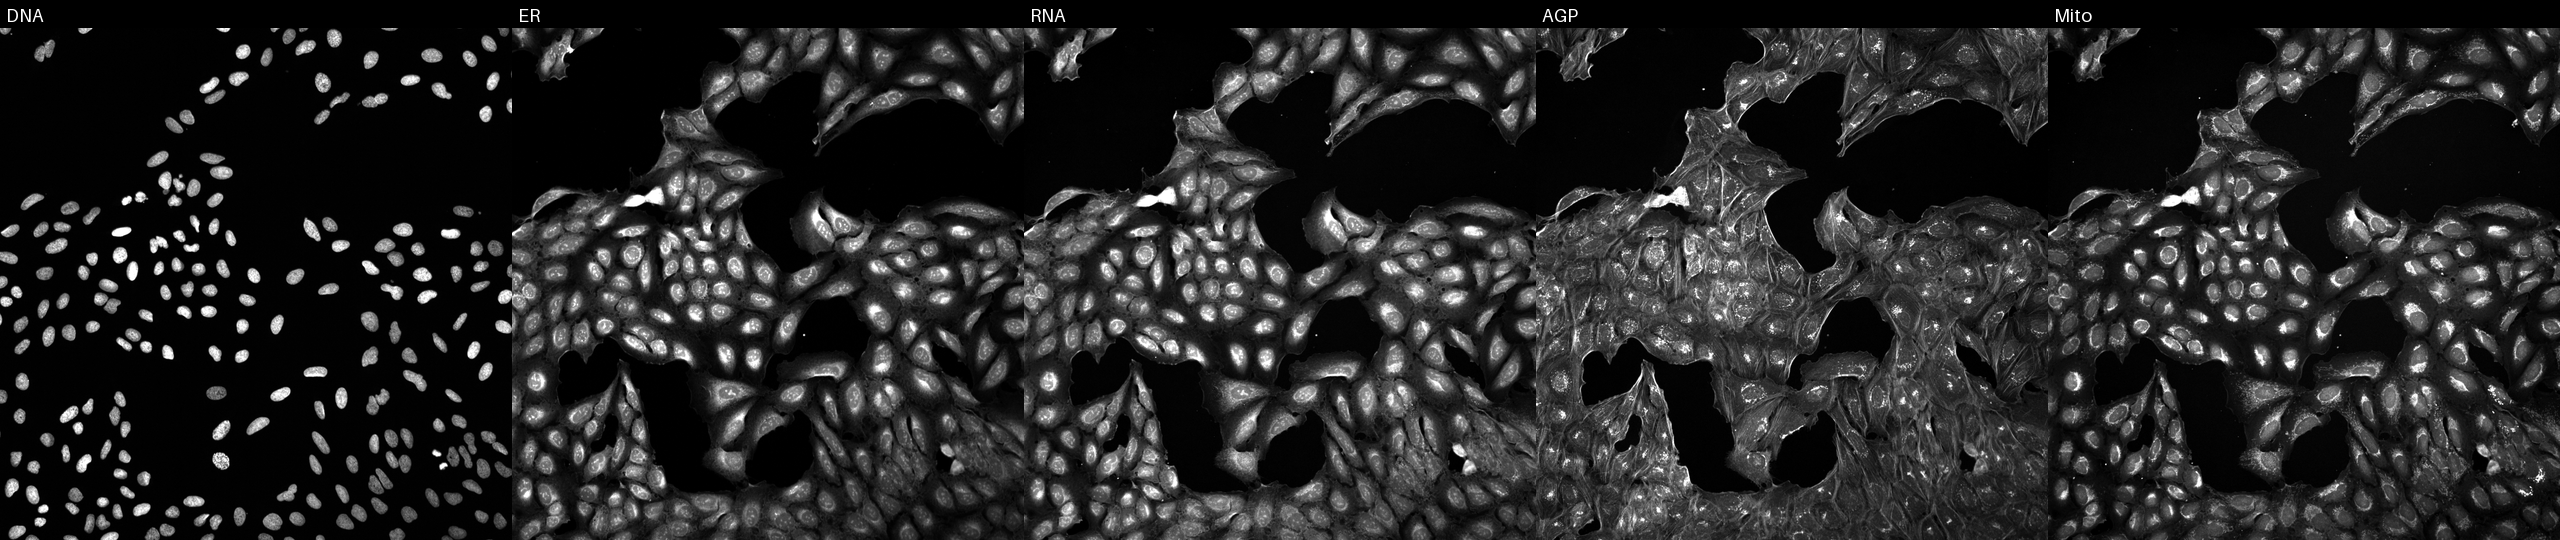
Five-channel Cell Painting image of U2OS cells treated with a small-molecule compound [SMILES: CCn1ccnc1C1CCCCN1c1nc(C(C)C)nc(N(C)C)n1]. The five panels, left to right, show Hoechst 33342, concanavalin A, SYTO 14, phalloidin and WGA, MitoTracker.